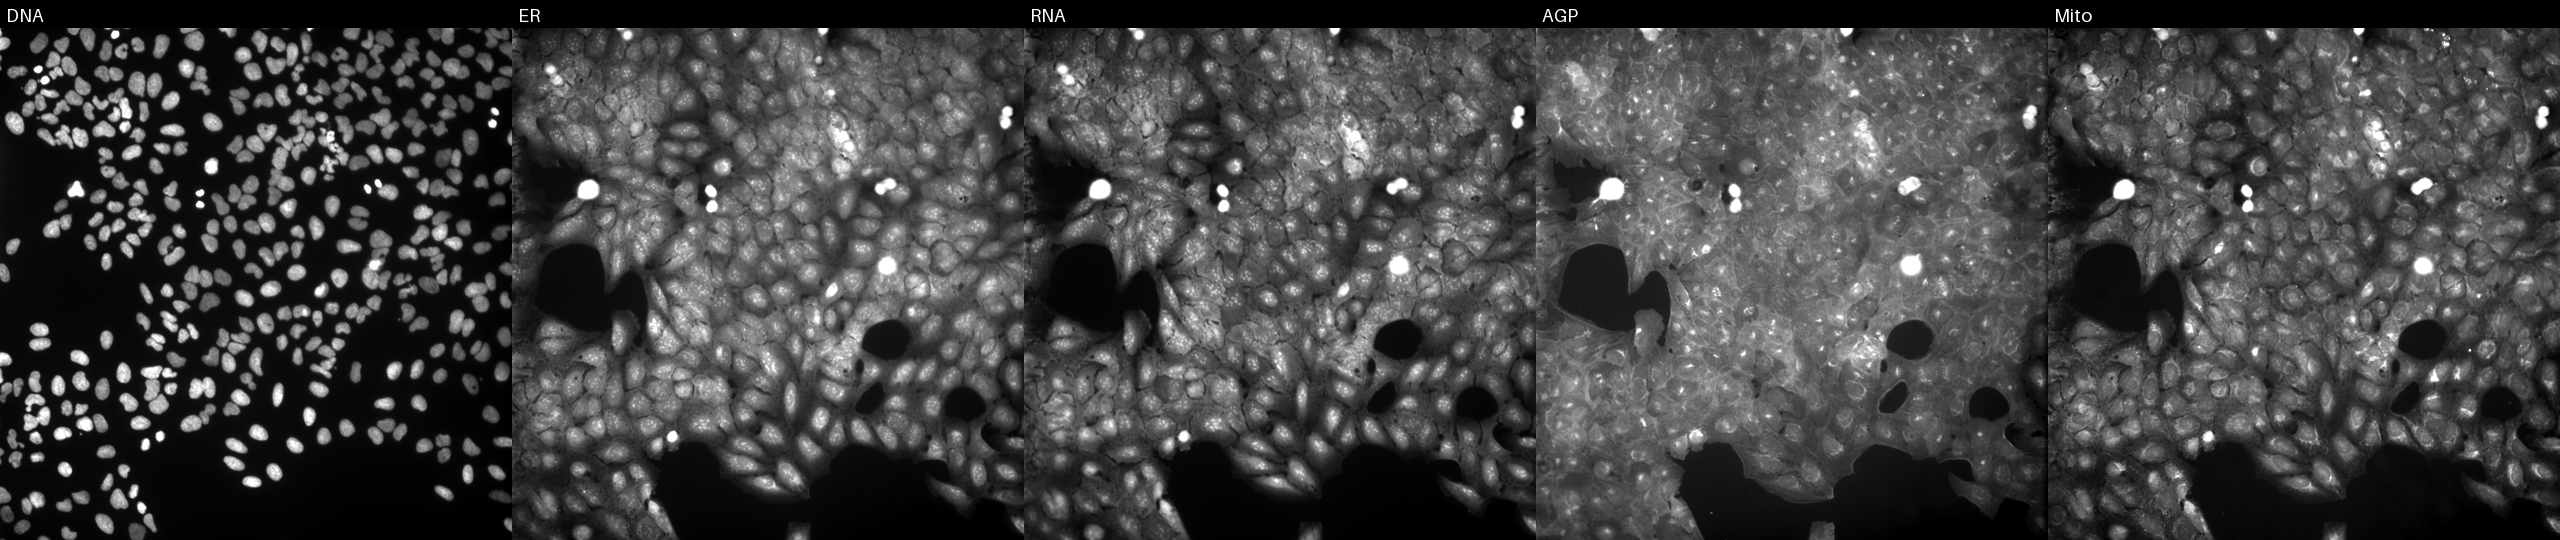
U2OS cells, Cell Painting assay, perturbed with a small-molecule compound (InChIKey SVFPOOZIQQKCKN-UHFFFAOYSA-N) (JUMP id JCP2022_085849). The five panels, left to right, show DNA, ER, RNA, AGP, and Mito. Each panel is percentile-stretched 16-bit fluorescence.